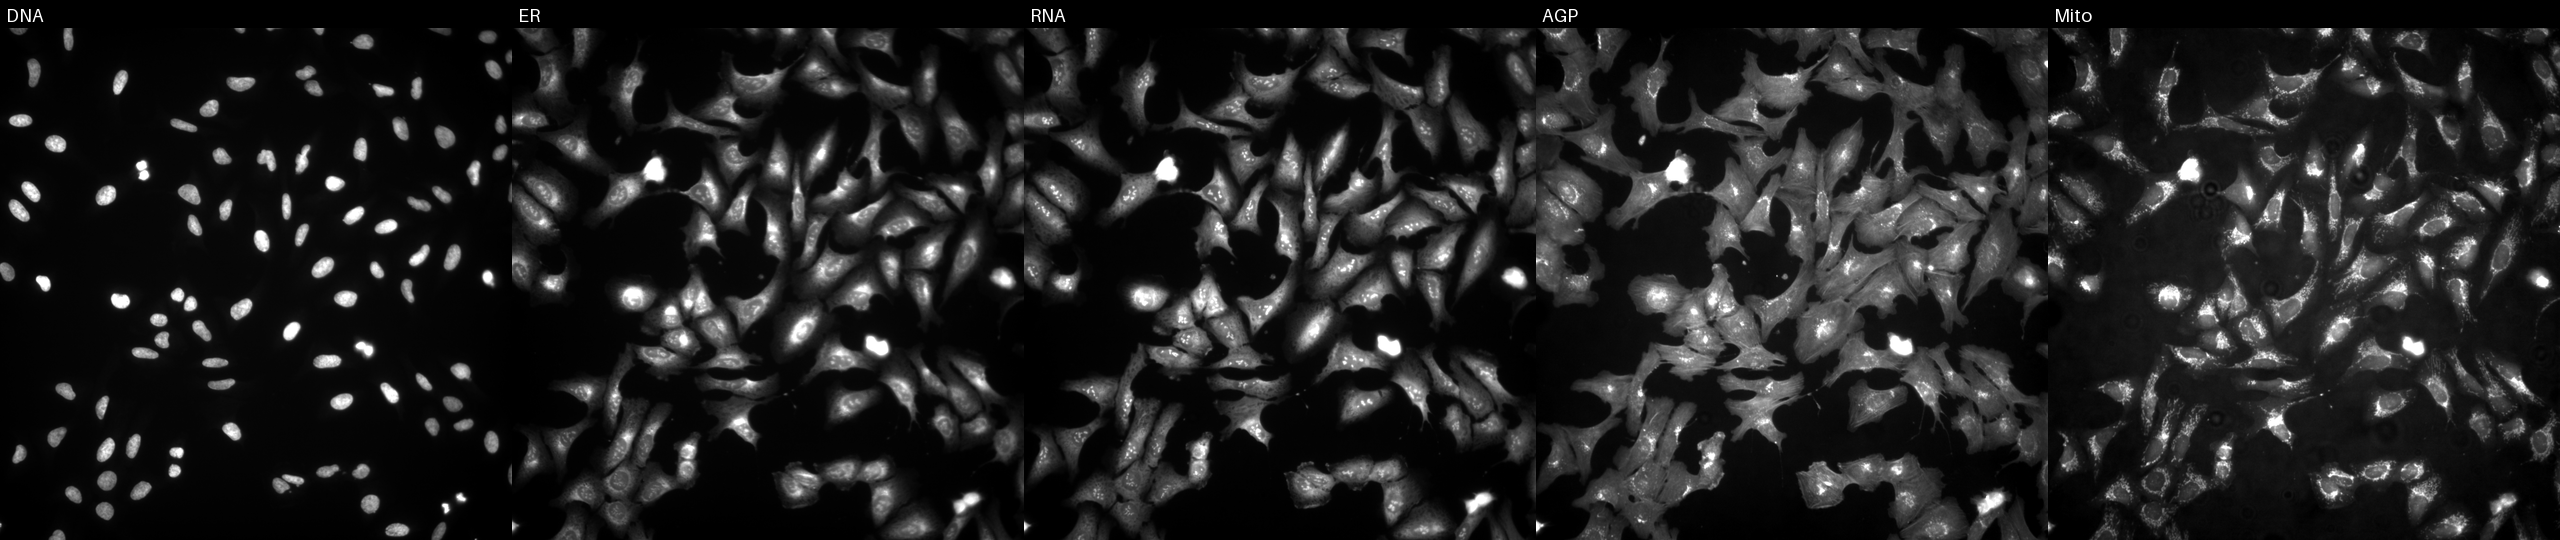
High-content fluorescence microscopy (Cell Painting). Cell line: U2OS. Perturbation: transduced with an ORF construct for RPL23AP7 (JUMP id JCP2022_912617). The five panels, left to right, show Hoechst 33342, concanavalin A, SYTO 14, phalloidin and WGA, MitoTracker. Source 4, plate BR00123509, well F23.